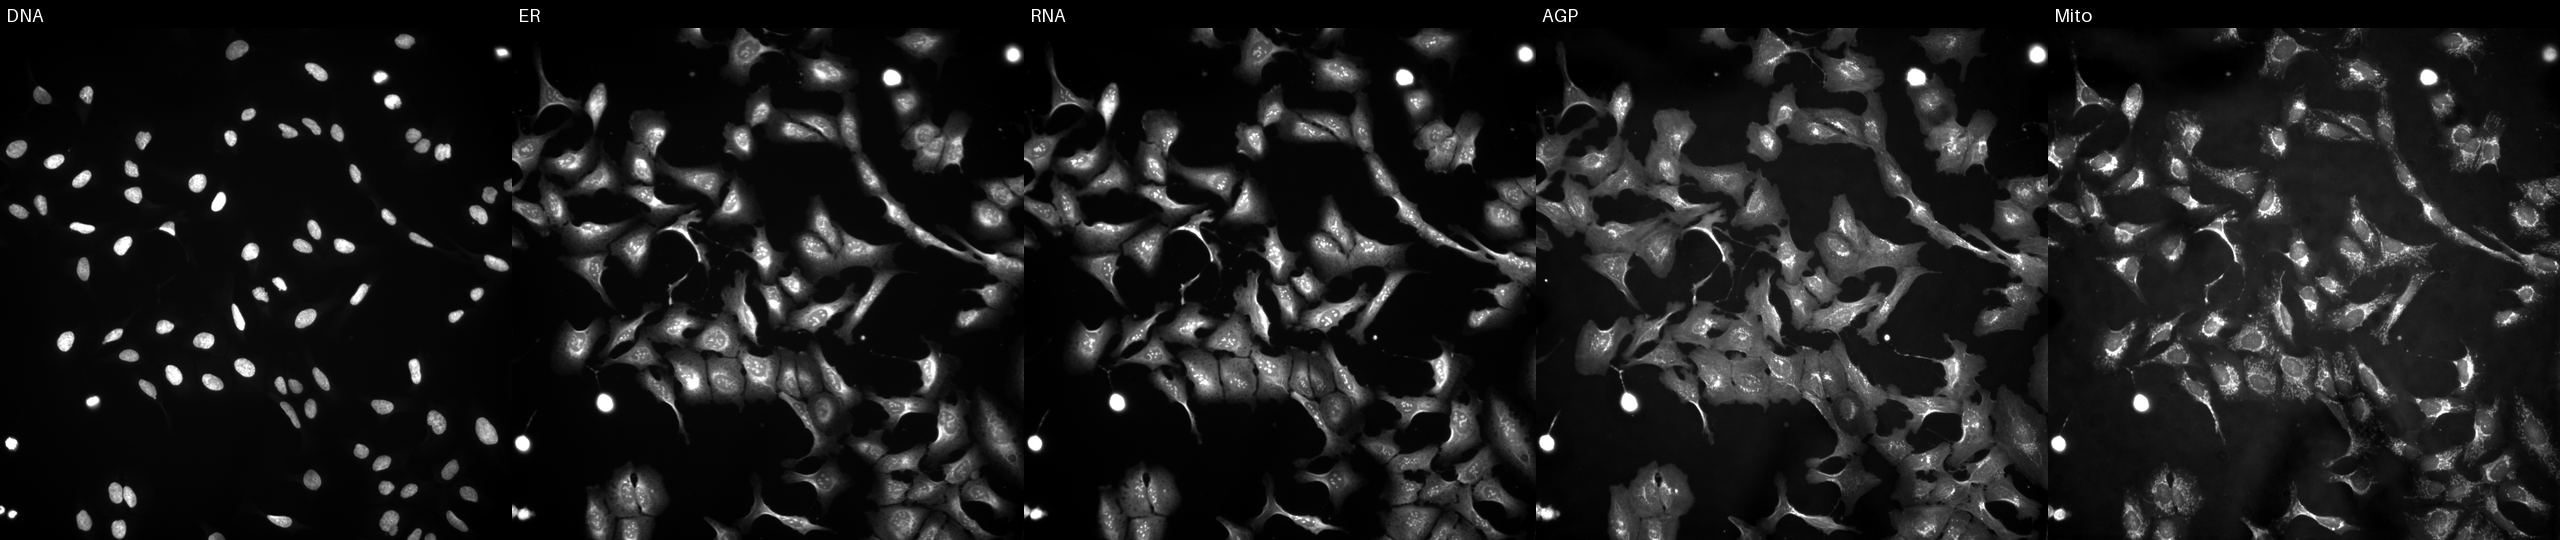
JUMP Cell Painting — ORF plate. U2OS cells transduced with an ORF construct for ATRIP (JUMP id JCP2022_911912). Panels show, left to right, DNA (nuclei); ER (endoplasmic reticulum); RNA (nucleoli and cytoplasmic RNA); AGP (actin cytoskeleton, Golgi, and plasma membrane); Mito (mitochondria). Source 4, plate BR00121543, well G16.